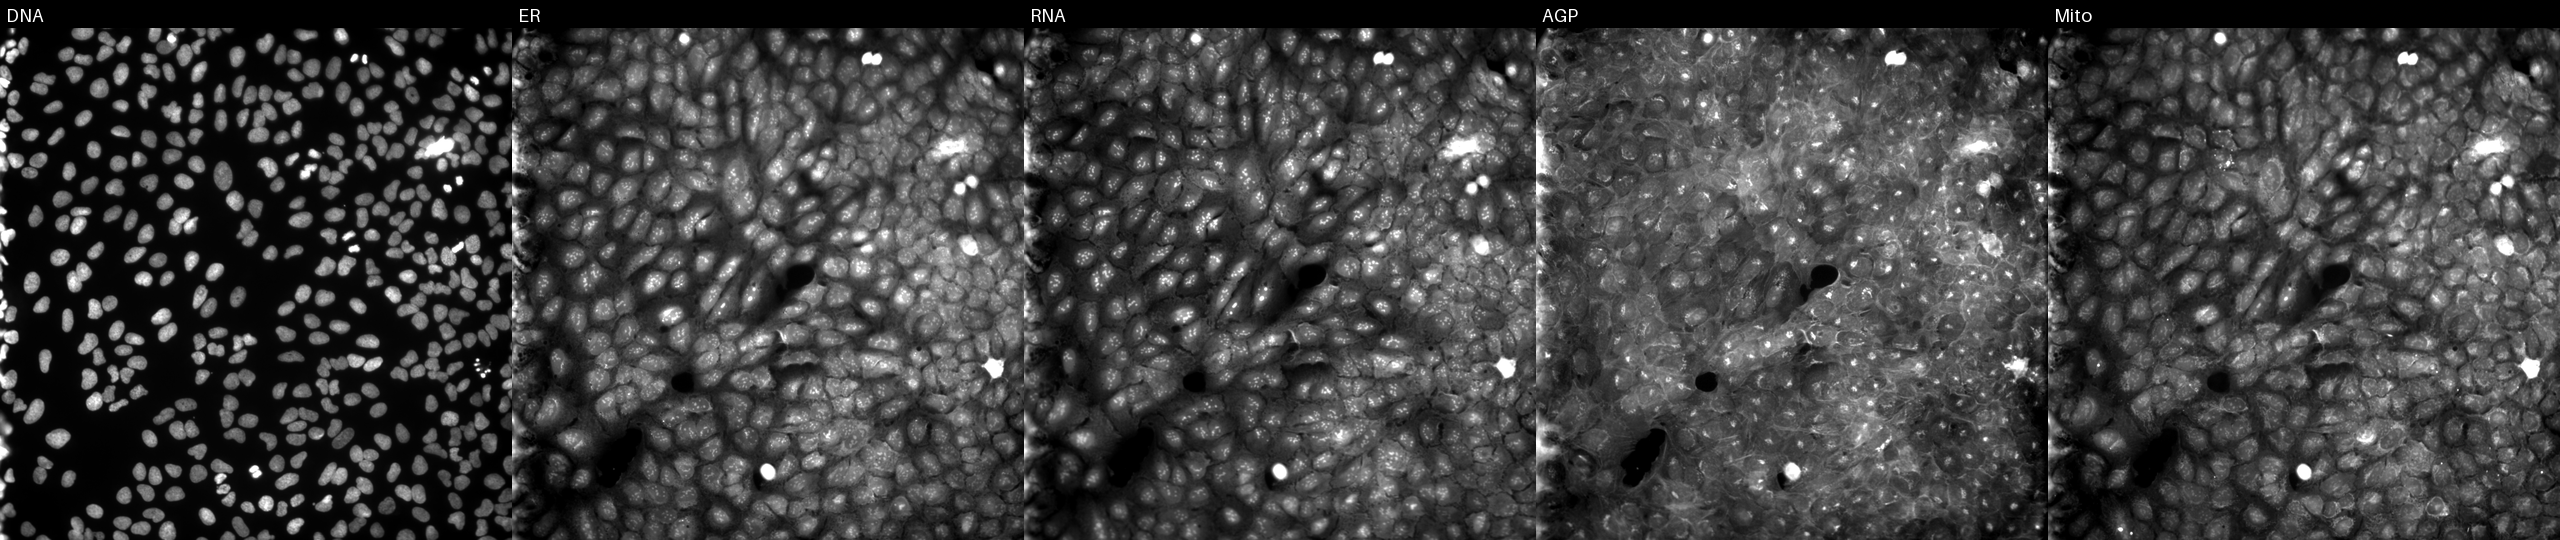
High-content fluorescence microscopy (Cell Painting). Cell line: U2OS. Perturbation: treated with a small-molecule compound [SMILES: COc1ccc(Br)cc1C(=O)Nc1ccc(NC(=O)c2ccco2)cc1] (JUMP id JCP2022_098696). Panels show, left to right, DNA (nuclei); ER (endoplasmic reticulum); RNA (nucleoli and cytoplasmic RNA); AGP (actin cytoskeleton, Golgi, and plasma membrane); Mito (mitochondria).